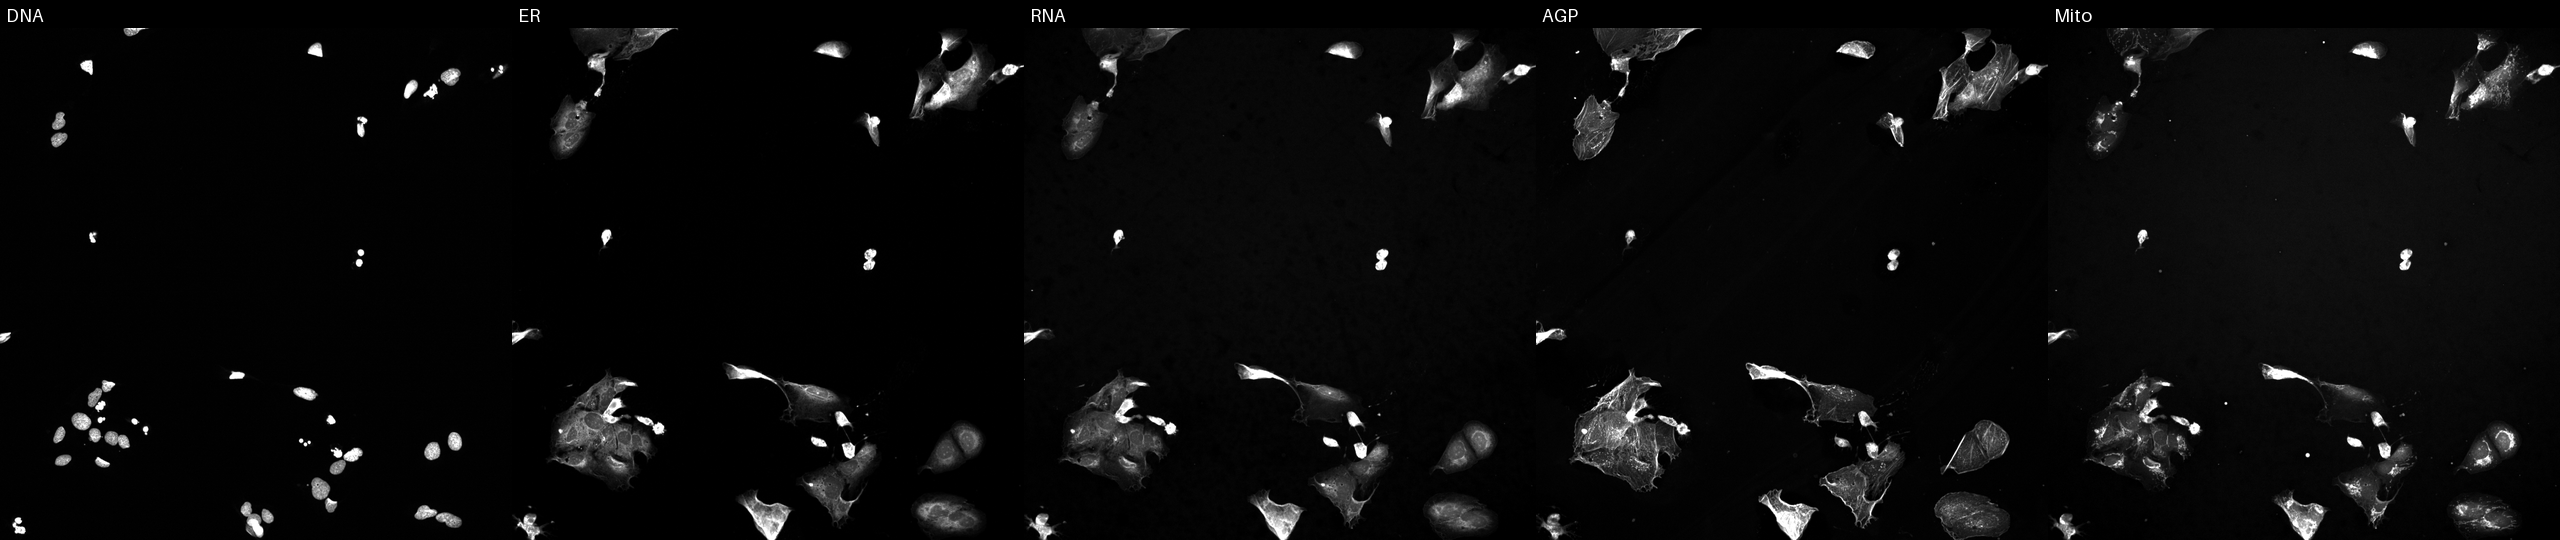
This image strip shows the five Cell Painting channels for a single field of U2OS cells treated with a small-molecule compound (InChIKey RVAQIUULWULRNW-UHFFFAOYSA-N). Channels (left→right): DNA, ER, RNA, AGP, and Mito.